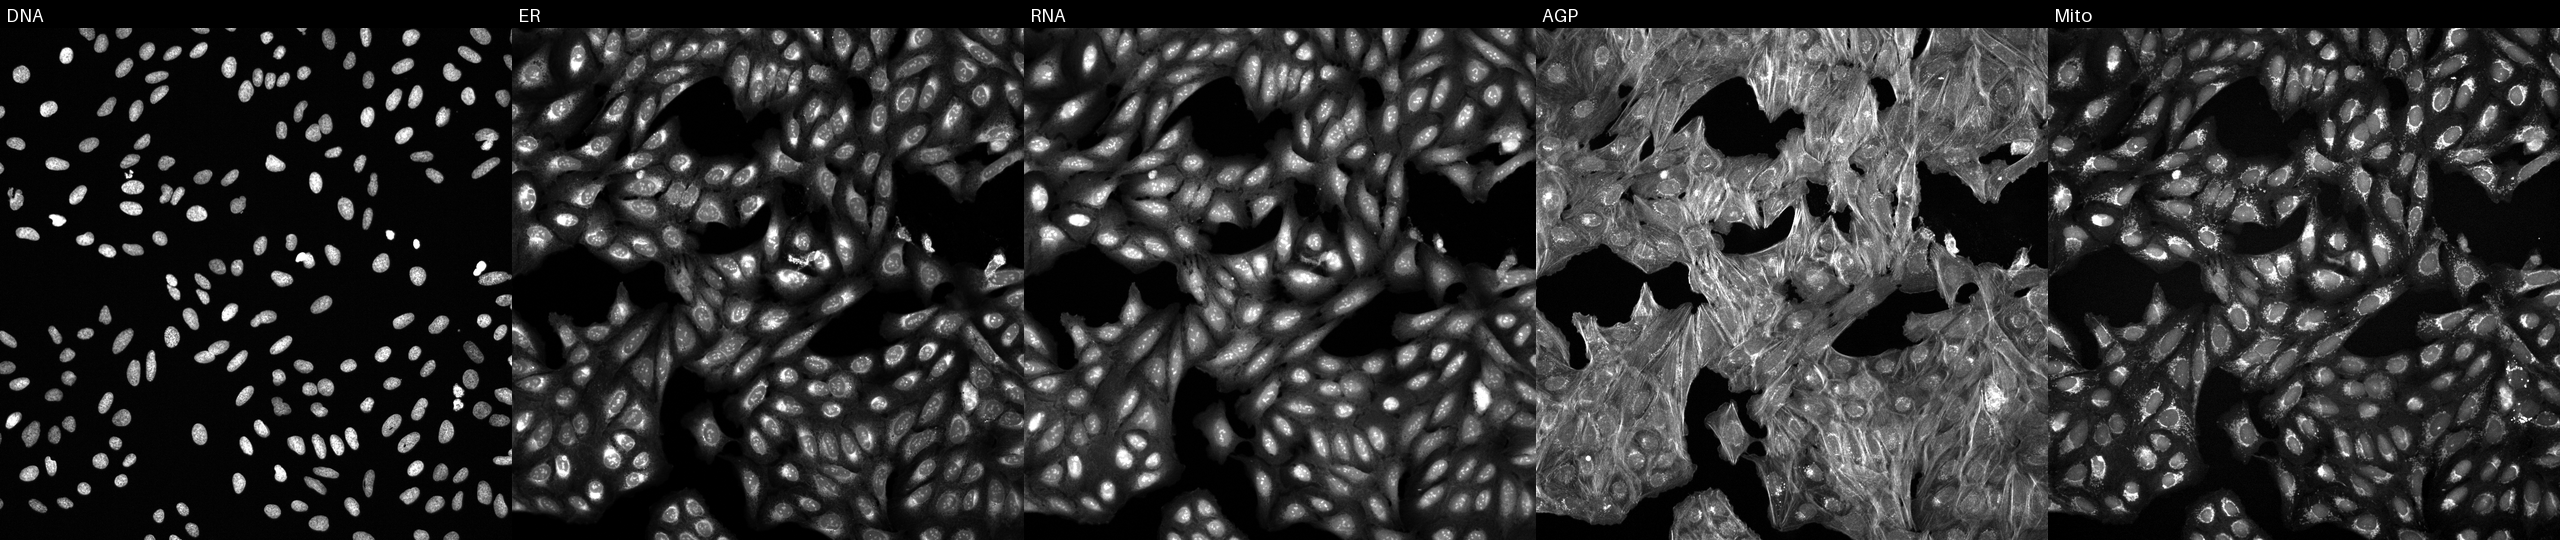
JUMP Cell Painting — TARGET2 plate. U2OS cells treated with a small-molecule compound (InChIKey ZNNLBTZKUZBEKO-UHFFFAOYSA-N). Channels (left→right): Hoechst 33342, concanavalin A, SYTO 14, phalloidin and WGA, MitoTracker. Source 6, plate 110000294901, well O15.